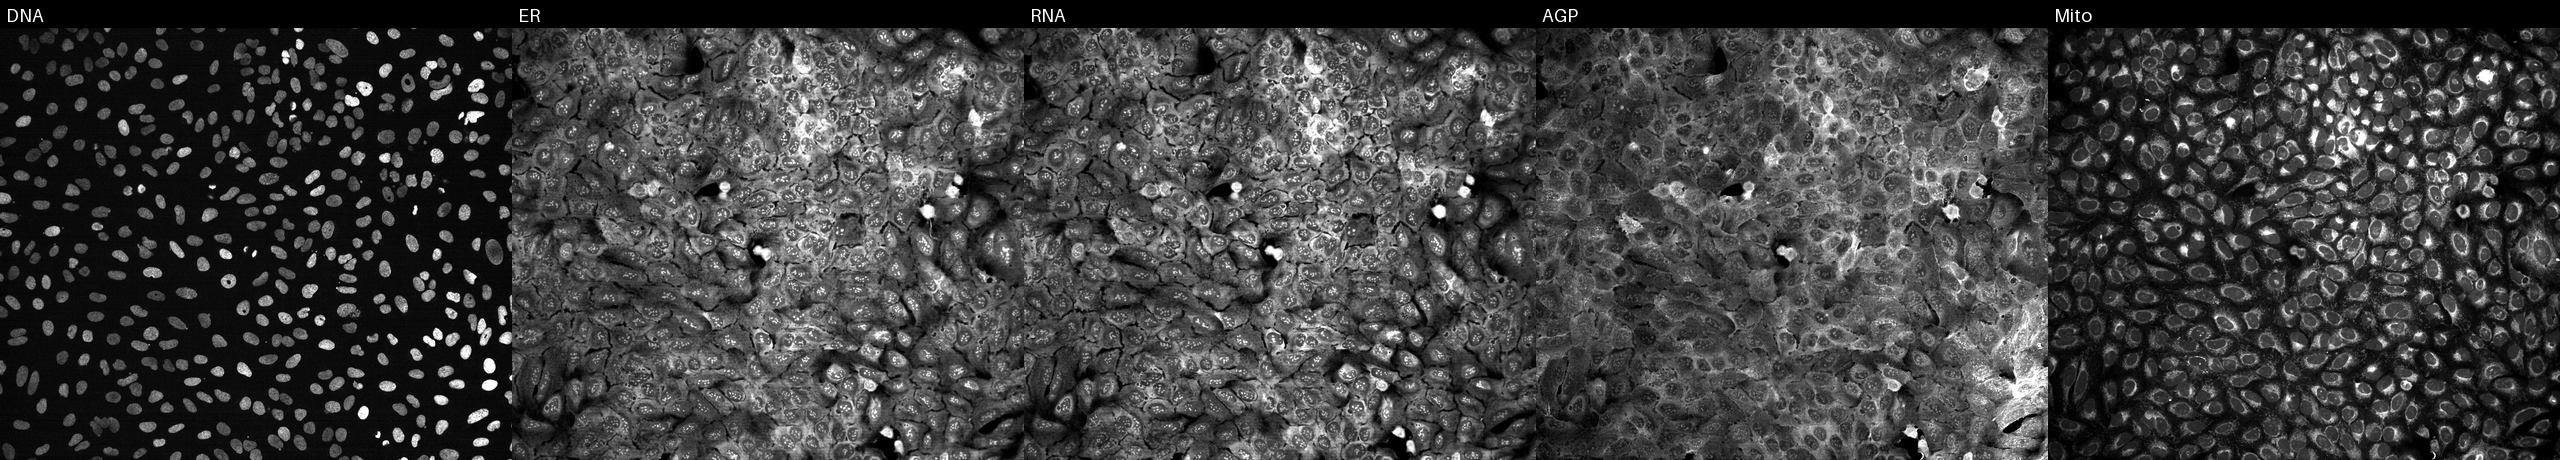
JUMP Cell Painting — CRISPR plate. U2OS cells CRISPR-edited to disrupt ANGPTL3. Panels show, left to right, Hoechst 33342, concanavalin A, SYTO 14, phalloidin and WGA, MitoTracker.